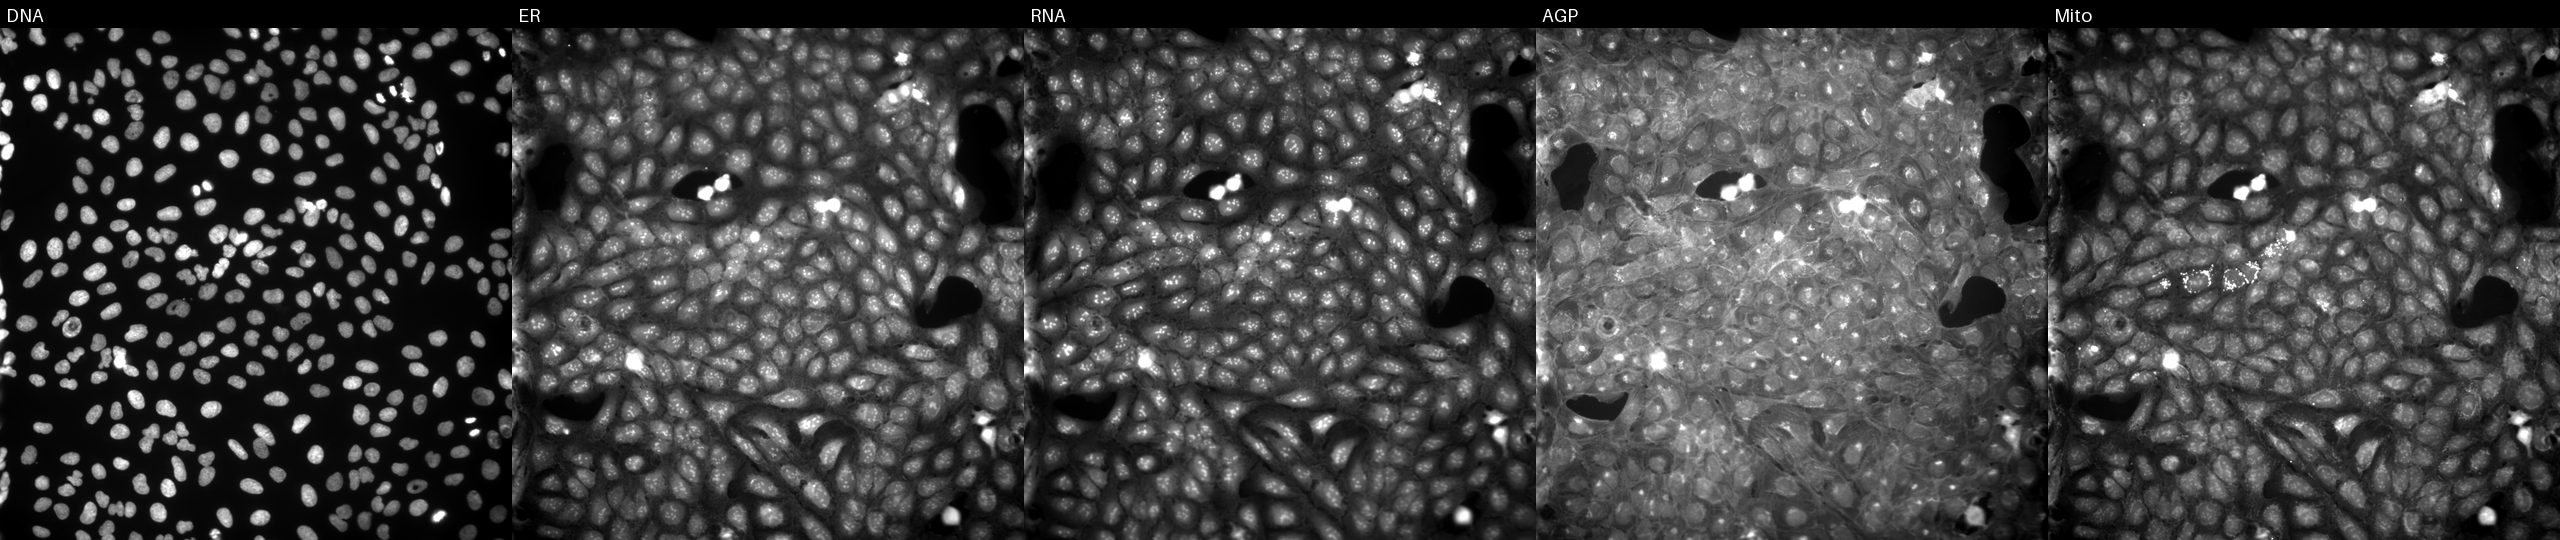
High-content fluorescence microscopy (Cell Painting). Cell line: U2OS. Perturbation: perturbed with a small-molecule compound (InChIKey AKIWNJPXDHCKDF-UHFFFAOYSA-N) [SMILES: O=C(N=c1cc[nH]cc1)c1ccc([N+](=O)[O-])cc1Cl]. Panels show, left to right, DNA, ER, RNA, AGP, and Mito.